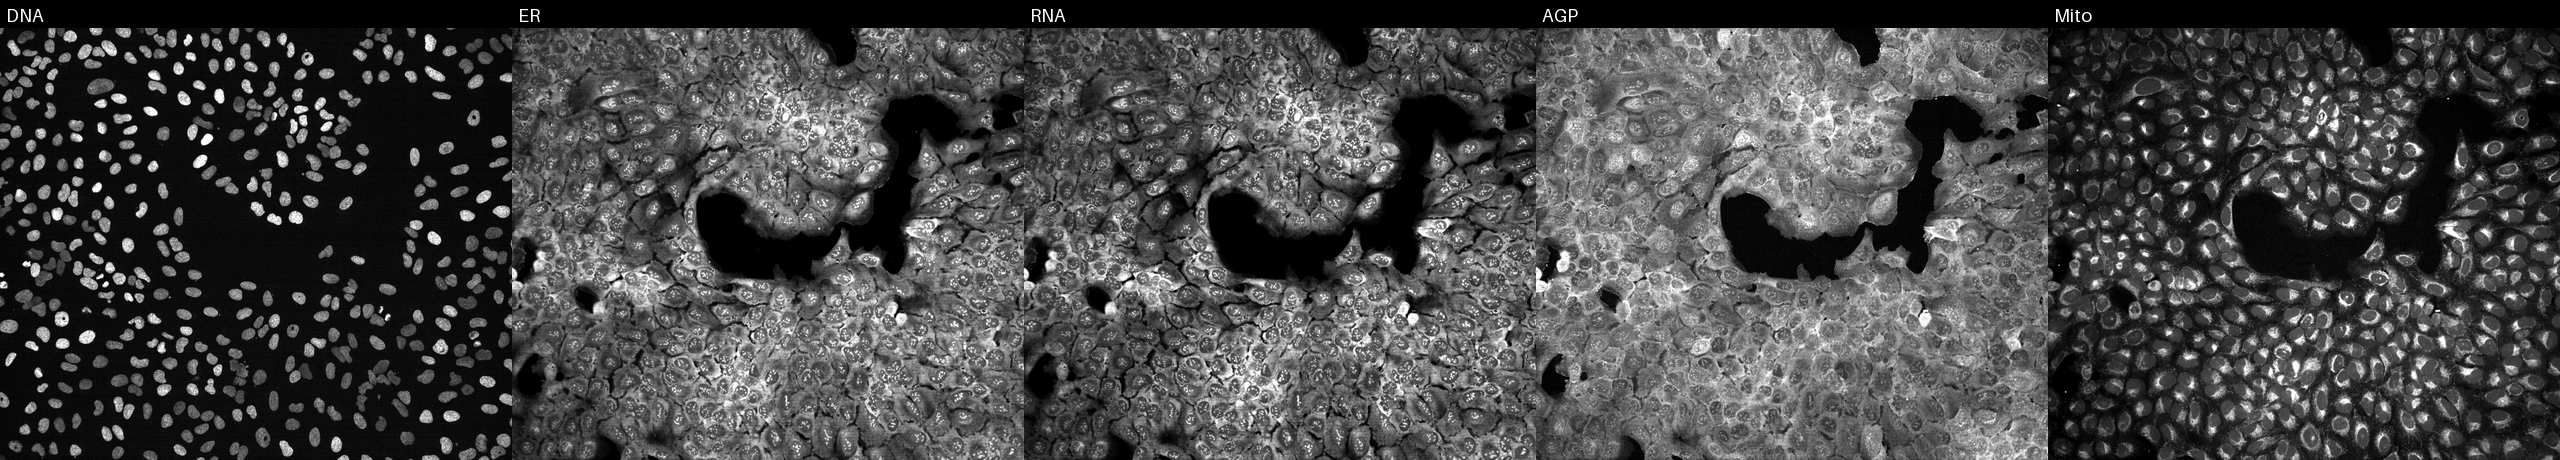
Panels show, left to right, DNA (nuclei); ER (endoplasmic reticulum); RNA (nucleoli and cytoplasmic RNA); AGP (actin cytoskeleton, Golgi, and plasma membrane); Mito (mitochondria). U2OS osteosarcoma cells with UGT1A7 knocked out by CRISPR (JUMP id JCP2022_807523). Cell Painting assay, JUMP-CP dataset.